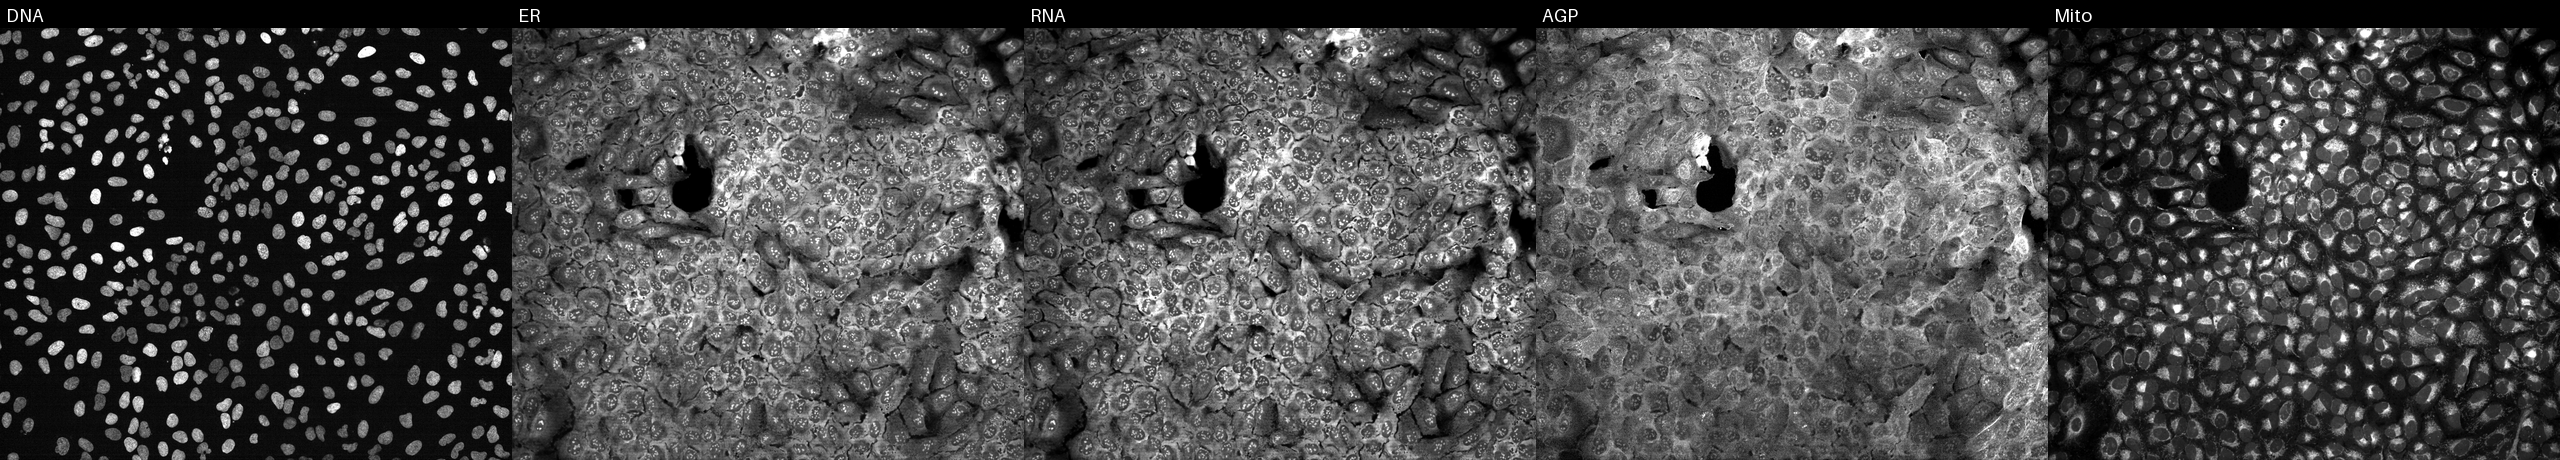
Five-channel Cell Painting image of U2OS cells CRISPR-edited to disrupt IL10RA (JUMP id JCP2022_803361). From left to right: DNA (nuclei); ER (endoplasmic reticulum); RNA (nucleoli and cytoplasmic RNA); AGP (actin cytoskeleton, Golgi, and plasma membrane); Mito (mitochondria).